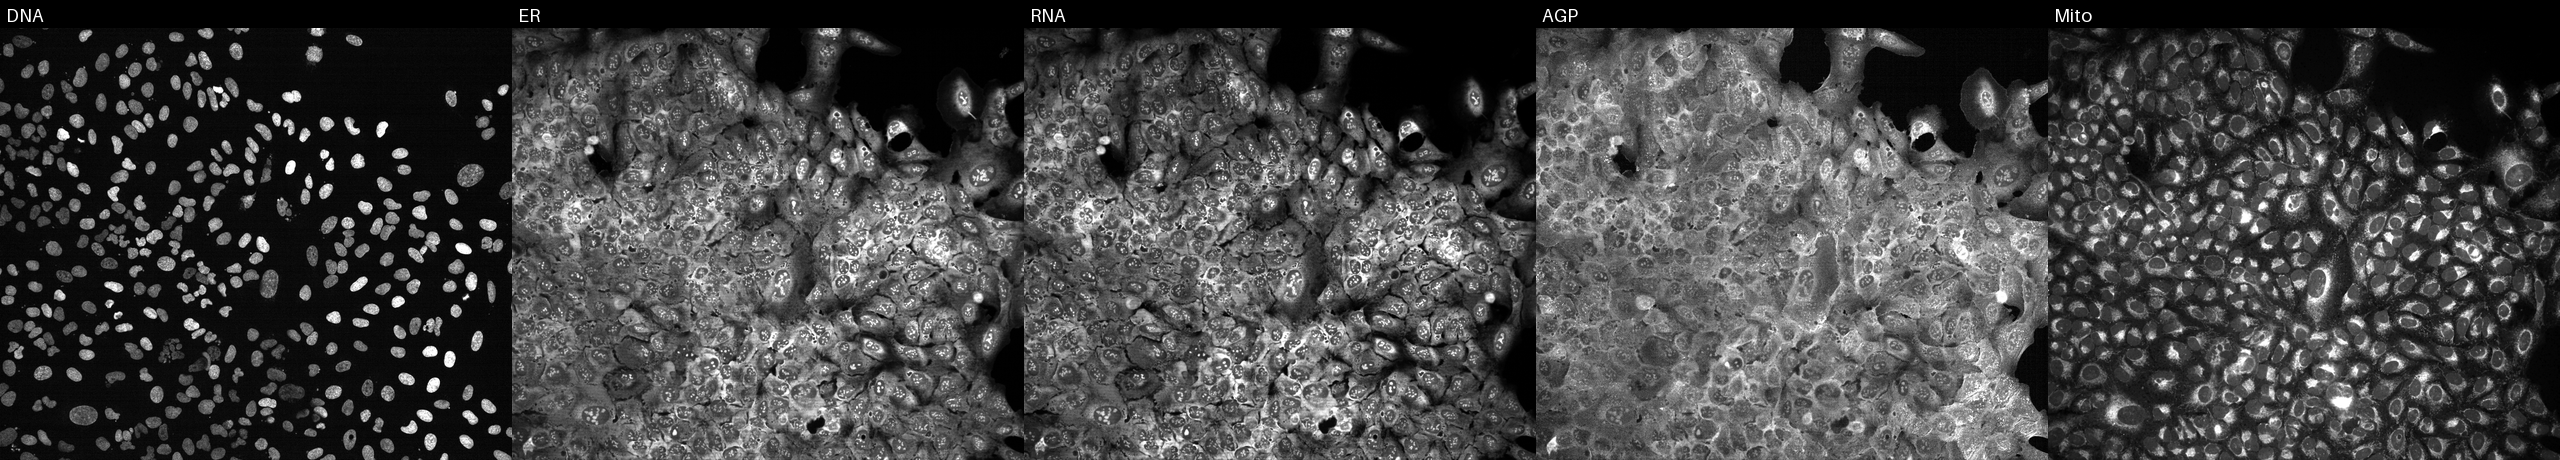
JUMP Cell Painting — CRISPR plate. U2OS cells following CRISPR knockout of COQ6 (JUMP id JCP2022_801443). From left to right: DNA (nuclei); ER (endoplasmic reticulum); RNA (nucleoli and cytoplasmic RNA); AGP (actin cytoskeleton, Golgi, and plasma membrane); Mito (mitochondria).